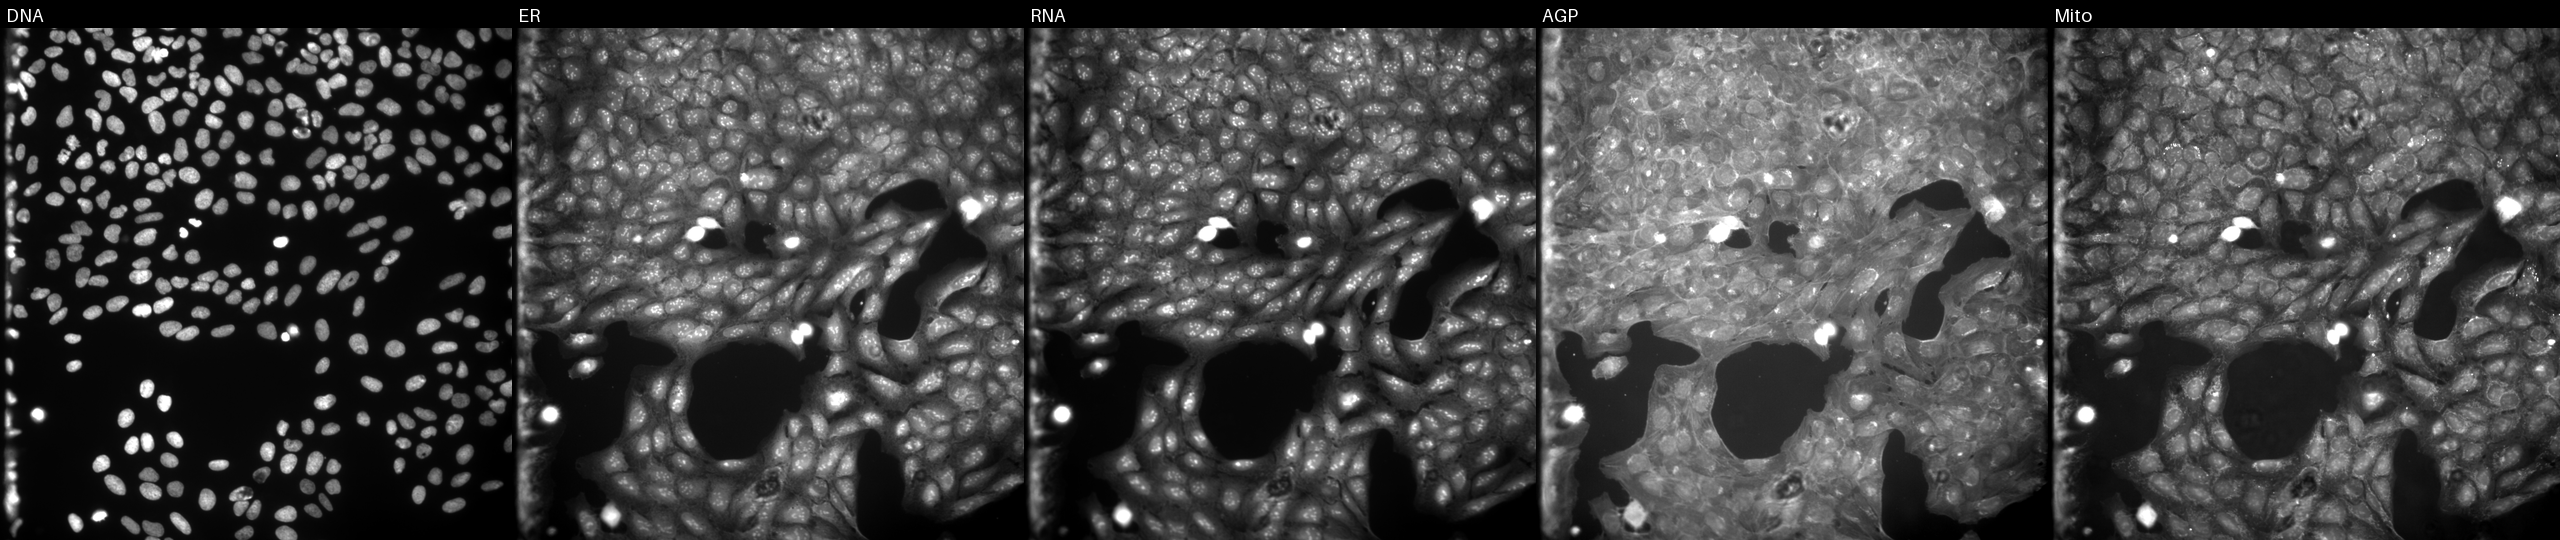
This image strip shows the five Cell Painting channels for a single field of U2OS cells exposed to a small-molecule compound (InChIKey QHLFRZCKBKHUCS-UHFFFAOYSA-N) (JUMP id JCP2022_073459). From left to right: Hoechst 33342, concanavalin A, SYTO 14, phalloidin and WGA, MitoTracker.